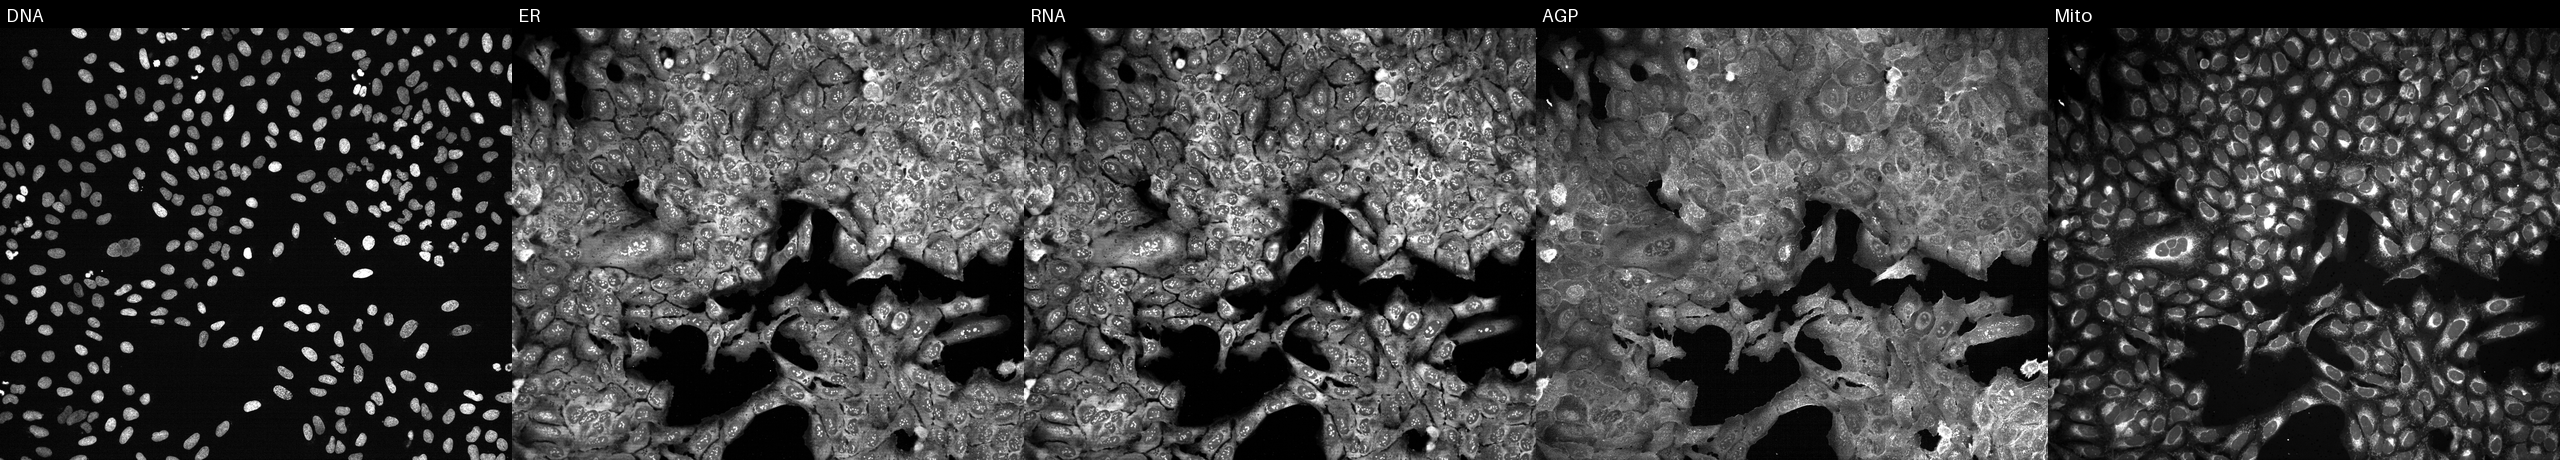
Panels show, left to right, DNA, ER, RNA, AGP, and Mito. U2OS osteosarcoma cells with no CRISPR guide (negative control). Cell Painting assay, JUMP-CP dataset.